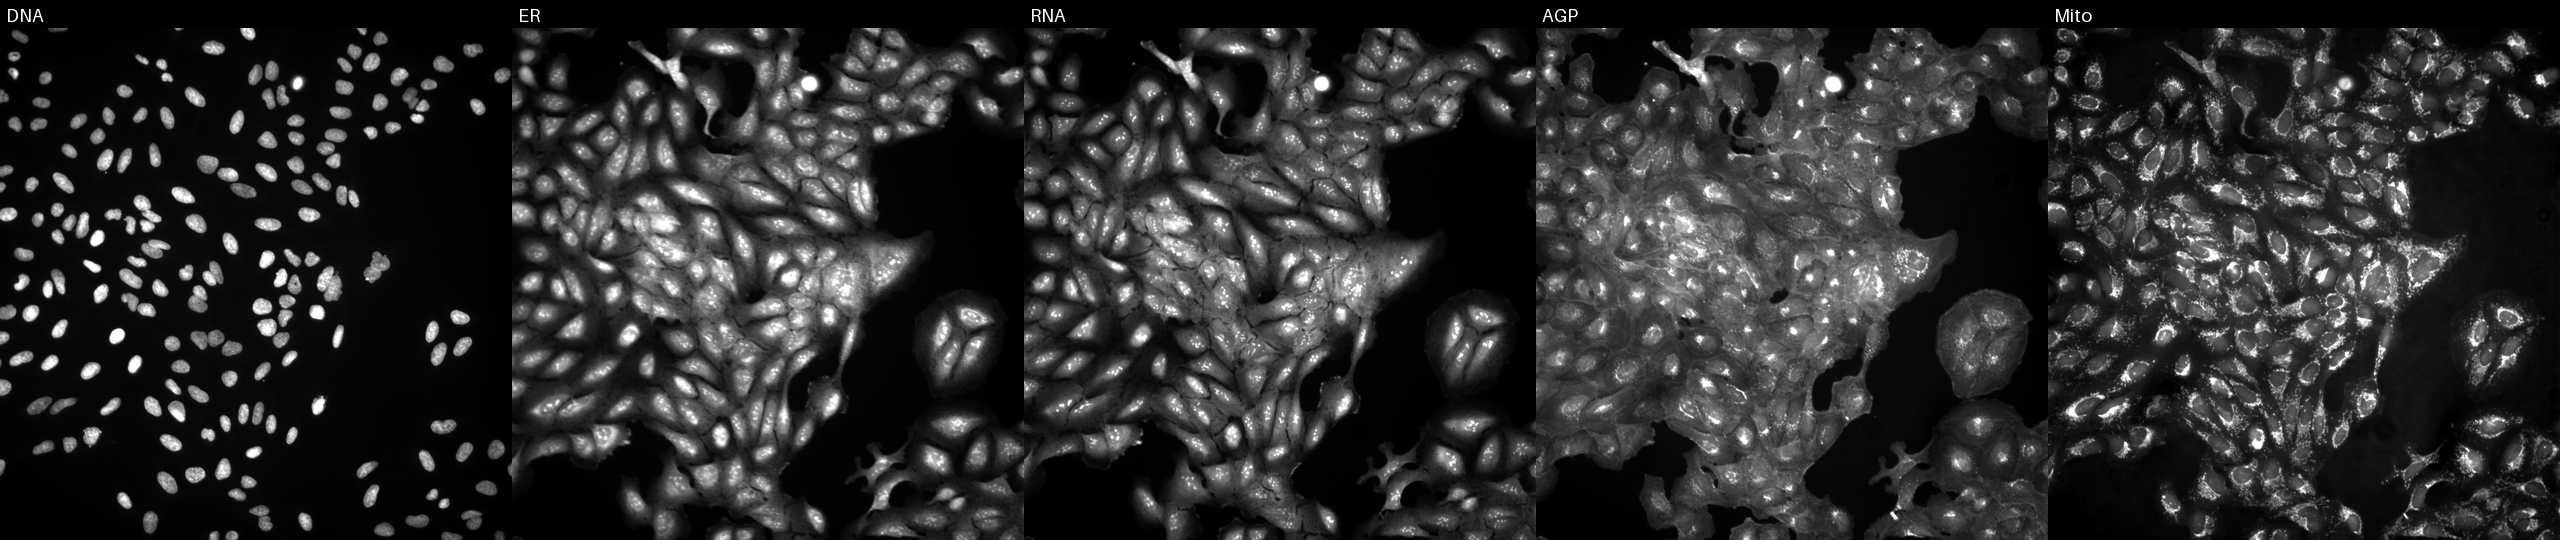
U2OS cells, Cell Painting assay, in an empty control well (no perturbation). Channels (left→right): Hoechst 33342, concanavalin A, SYTO 14, phalloidin and WGA, MitoTracker. Each panel is percentile-stretched 16-bit fluorescence.